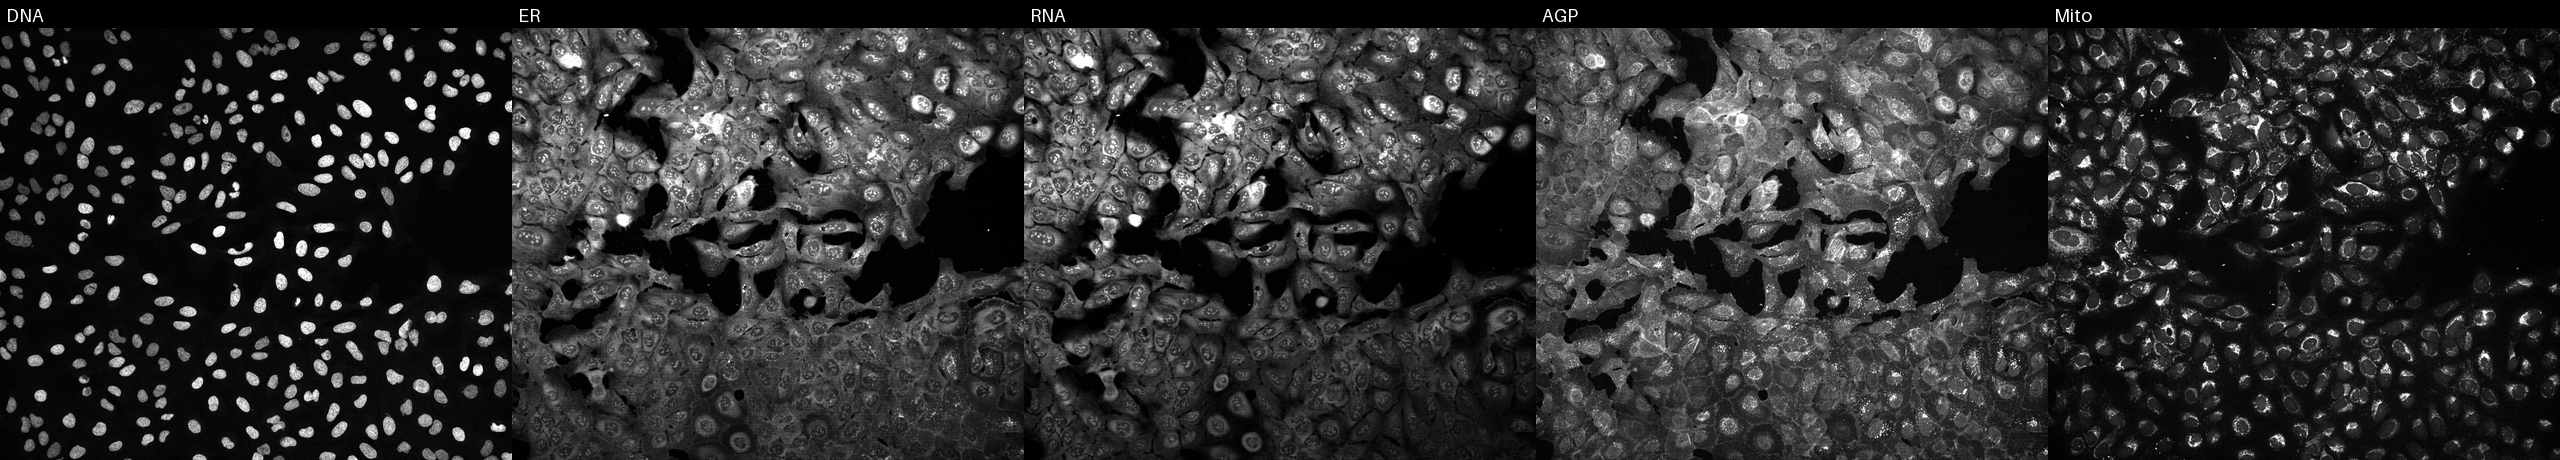
High-content fluorescence microscopy (Cell Painting). Cell line: U2OS. Perturbation: CRISPR-edited to disrupt KITLG (JUMP id JCP2022_803696). The five panels, left to right, show DNA (nuclei); ER (endoplasmic reticulum); RNA (nucleoli and cytoplasmic RNA); AGP (actin cytoskeleton, Golgi, and plasma membrane); Mito (mitochondria). Source 13, plate CP-CC9-R3-01, well M08.